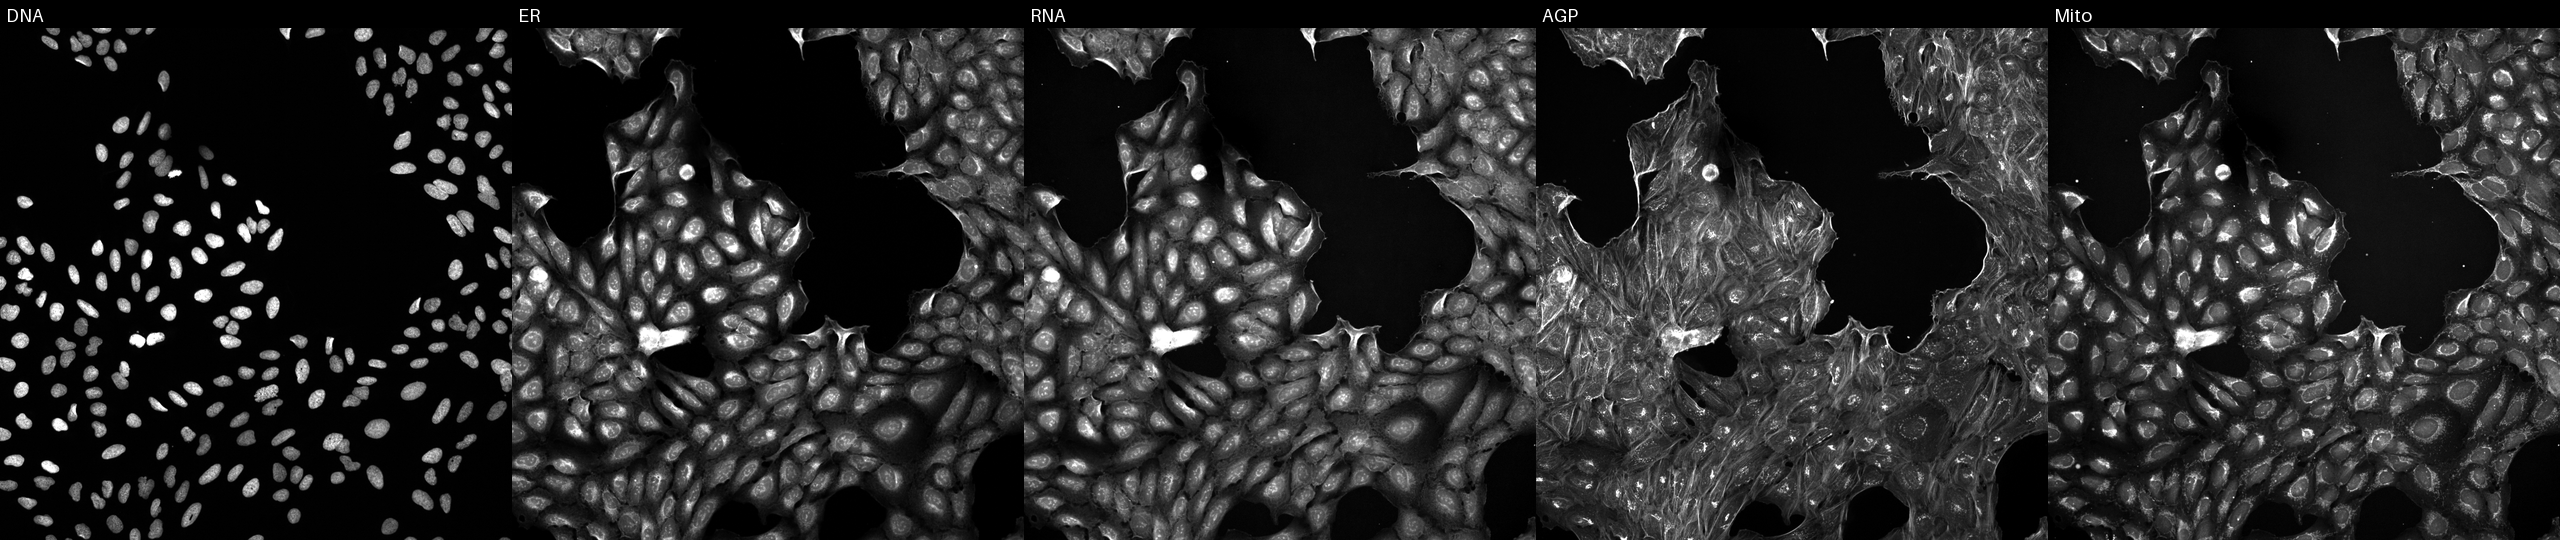
From left to right: Hoechst 33342, concanavalin A, SYTO 14, phalloidin and WGA, MitoTracker. U2OS osteosarcoma cells perturbed with a small-molecule compound (InChIKey DSLRVRBSNLHVBH-UHFFFAOYSA-N) (JUMP id JCP2022_017914). Cell Painting assay, JUMP-CP dataset. Source 5, plate ACPJUM051, well H03.